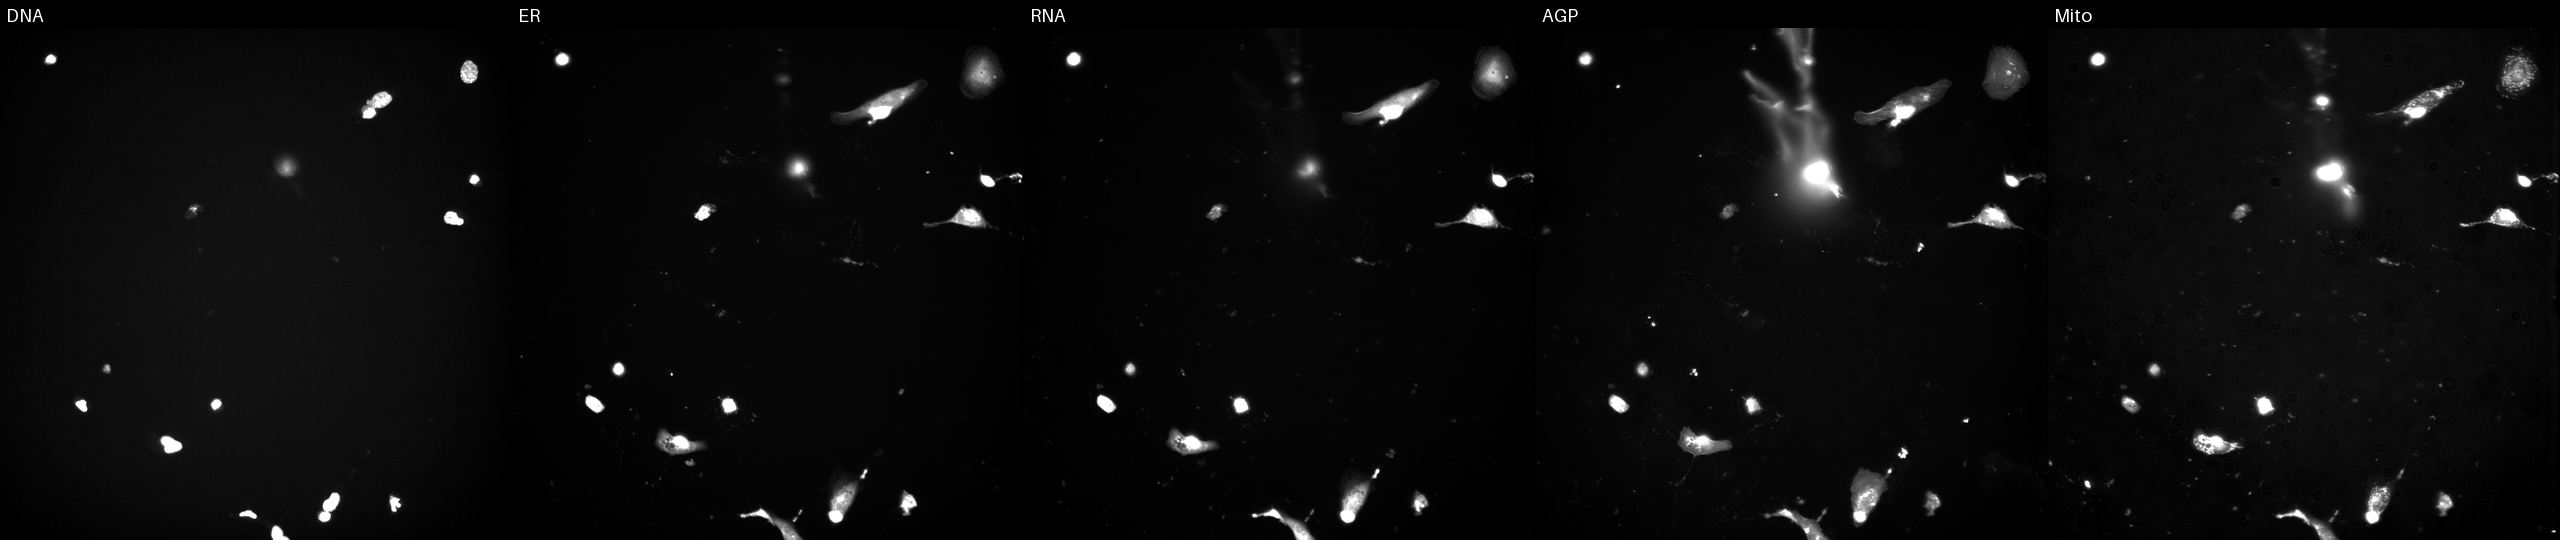
U2OS cells, Cell Painting assay, treated with a small-molecule compound (InChIKey VXBAJLGYBMTJCY-UHFFFAOYSA-N) [SMILES: CN1CC=CCCOc2cccc(c2)-c2ccnc(n2)Nc2cccc(c2)C1]. Panels show, left to right, Hoechst 33342, concanavalin A, SYTO 14, phalloidin and WGA, MitoTracker. Each panel is percentile-stretched 16-bit fluorescence.